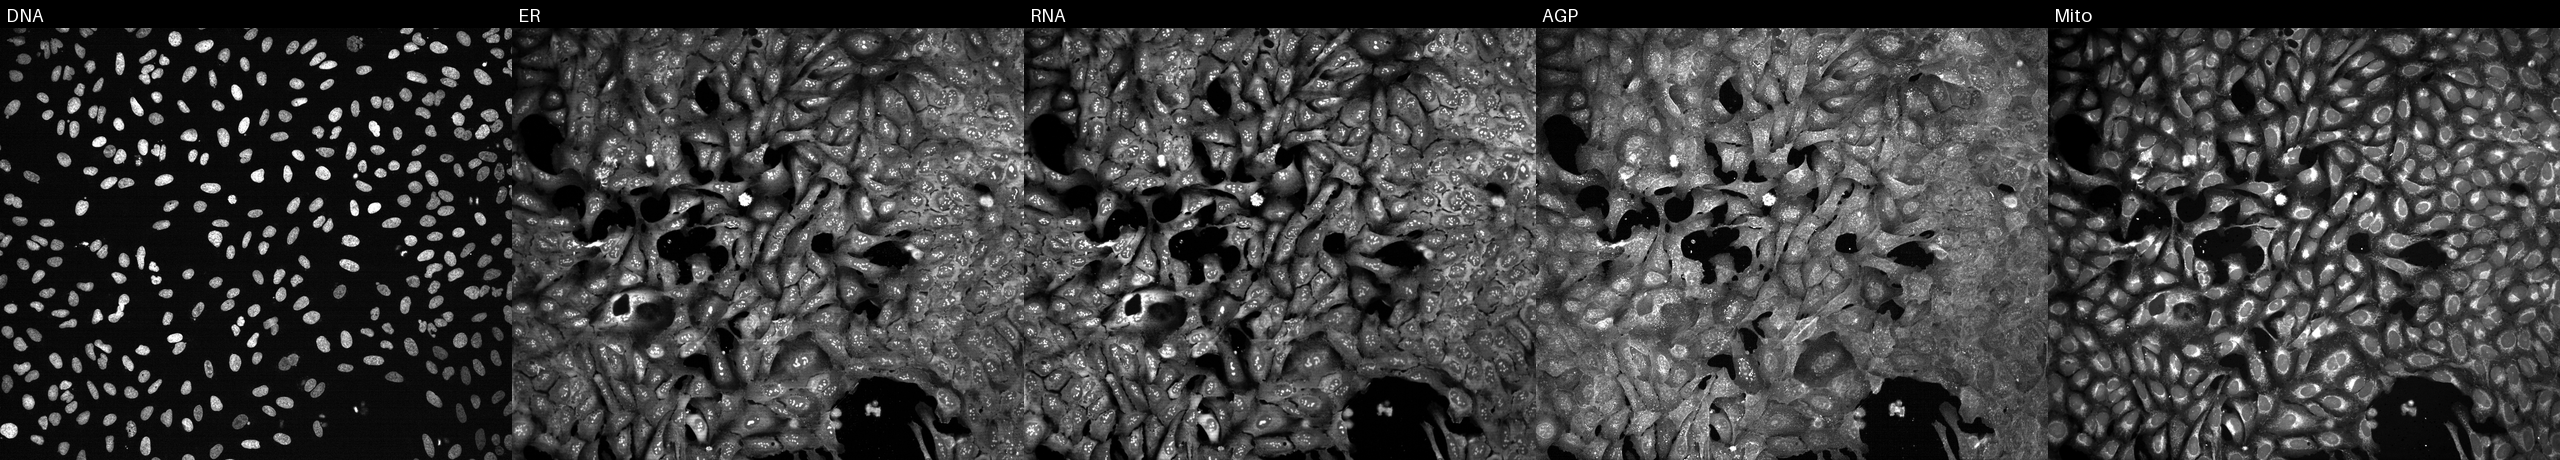
This image strip shows the five Cell Painting channels for a single field of U2OS cells following CRISPR knockout of CHD7. Channels (left→right): DNA (nuclei); ER (endoplasmic reticulum); RNA (nucleoli and cytoplasmic RNA); AGP (actin cytoskeleton, Golgi, and plasma membrane); Mito (mitochondria).